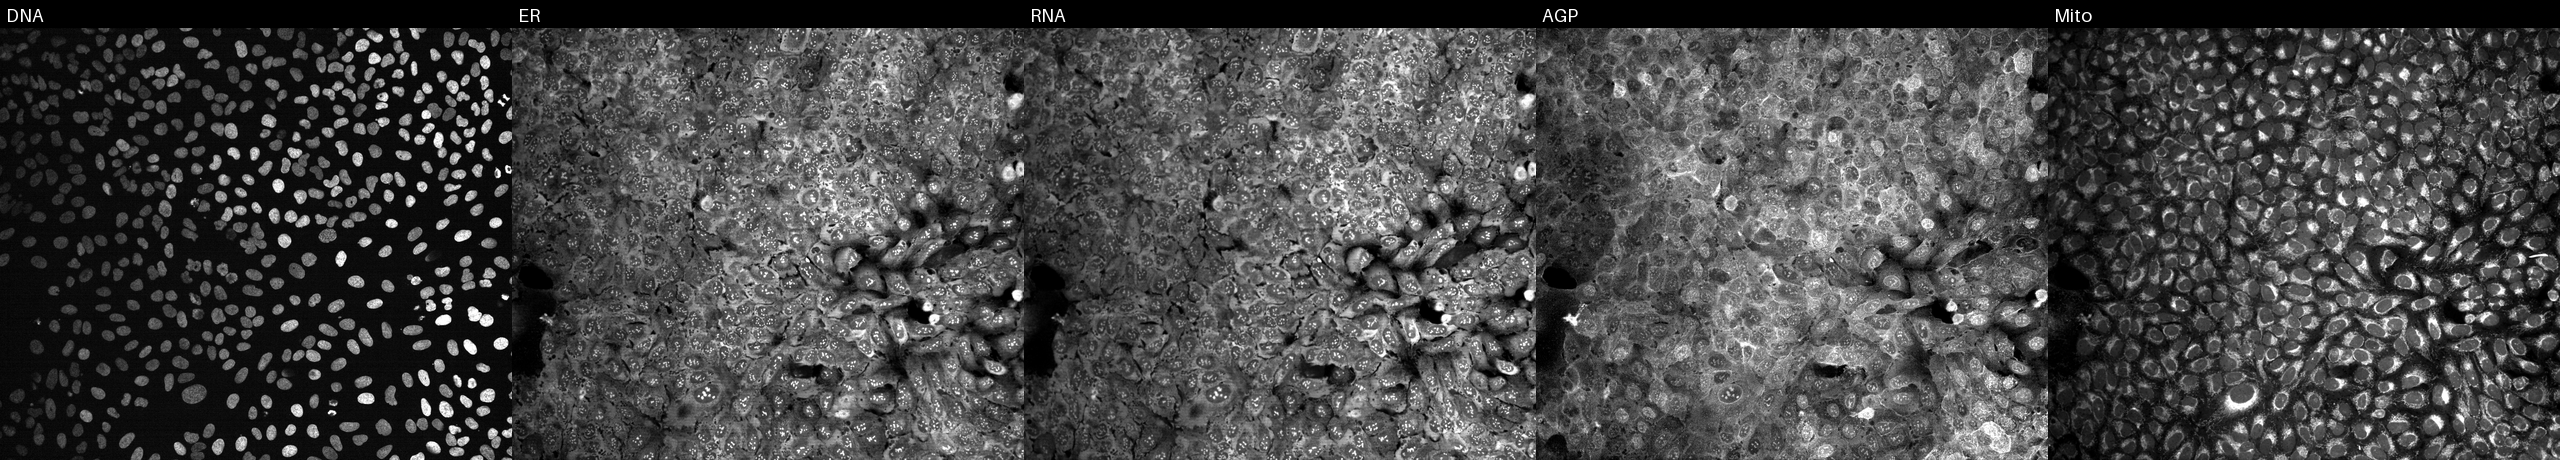
Channels (left→right): Hoechst 33342, concanavalin A, SYTO 14, phalloidin and WGA, MitoTracker. U2OS osteosarcoma cells exposed to the positive-control compound quinidine (JUMP id JCP2022_050797). Cell Painting assay, JUMP-CP dataset. Source 13, plate CP-CC9-R4-04, well O01.